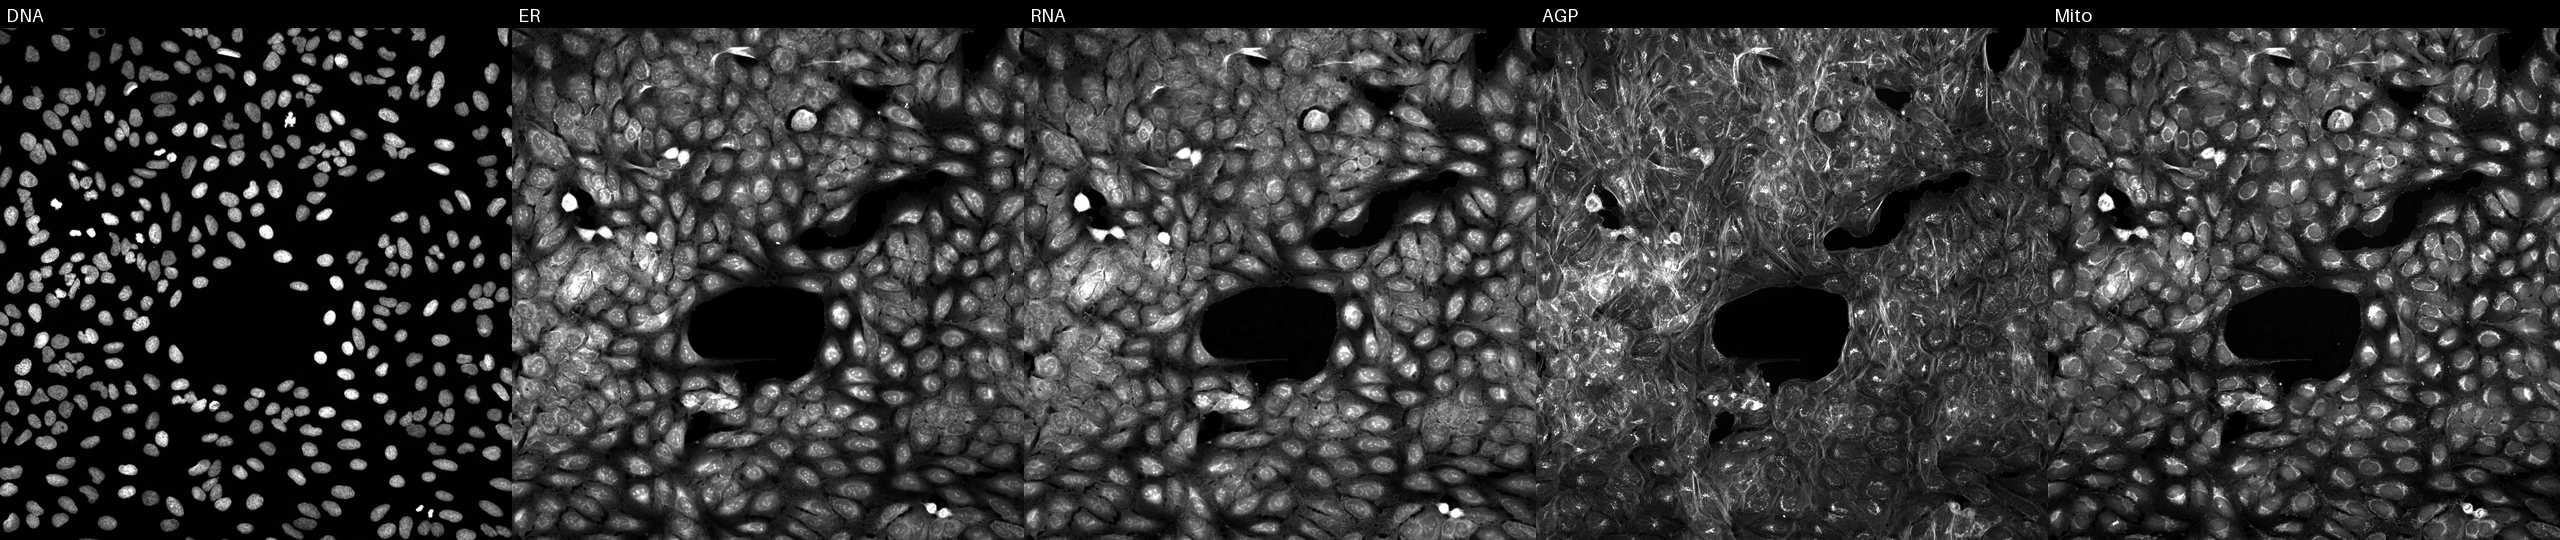
U2OS cells, Cell Painting assay, treated with a small-molecule compound. Channels (left→right): Hoechst 33342, concanavalin A, SYTO 14, phalloidin and WGA, MitoTracker. Each panel is percentile-stretched 16-bit fluorescence. Source 5, plate APTJUM105, well D05.